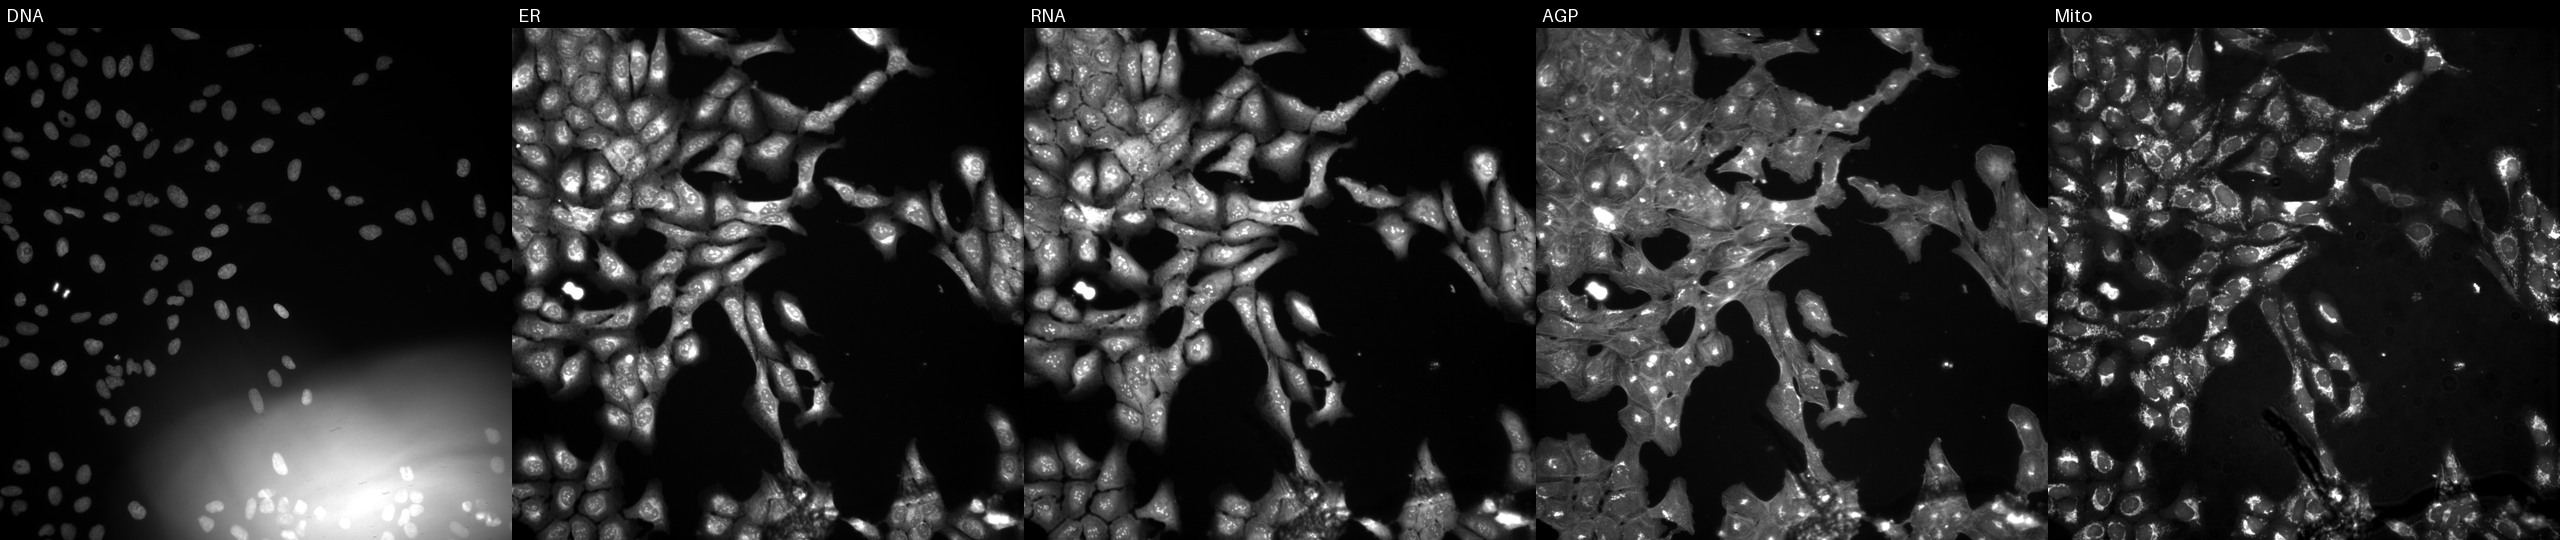
JUMP Cell Painting — TARGET2 plate. U2OS cells treated with DMSO vehicle only (negative control) (JUMP id JCP2022_033924). The five panels, left to right, show DNA (nuclei); ER (endoplasmic reticulum); RNA (nucleoli and cytoplasmic RNA); AGP (actin cytoskeleton, Golgi, and plasma membrane); Mito (mitochondria).